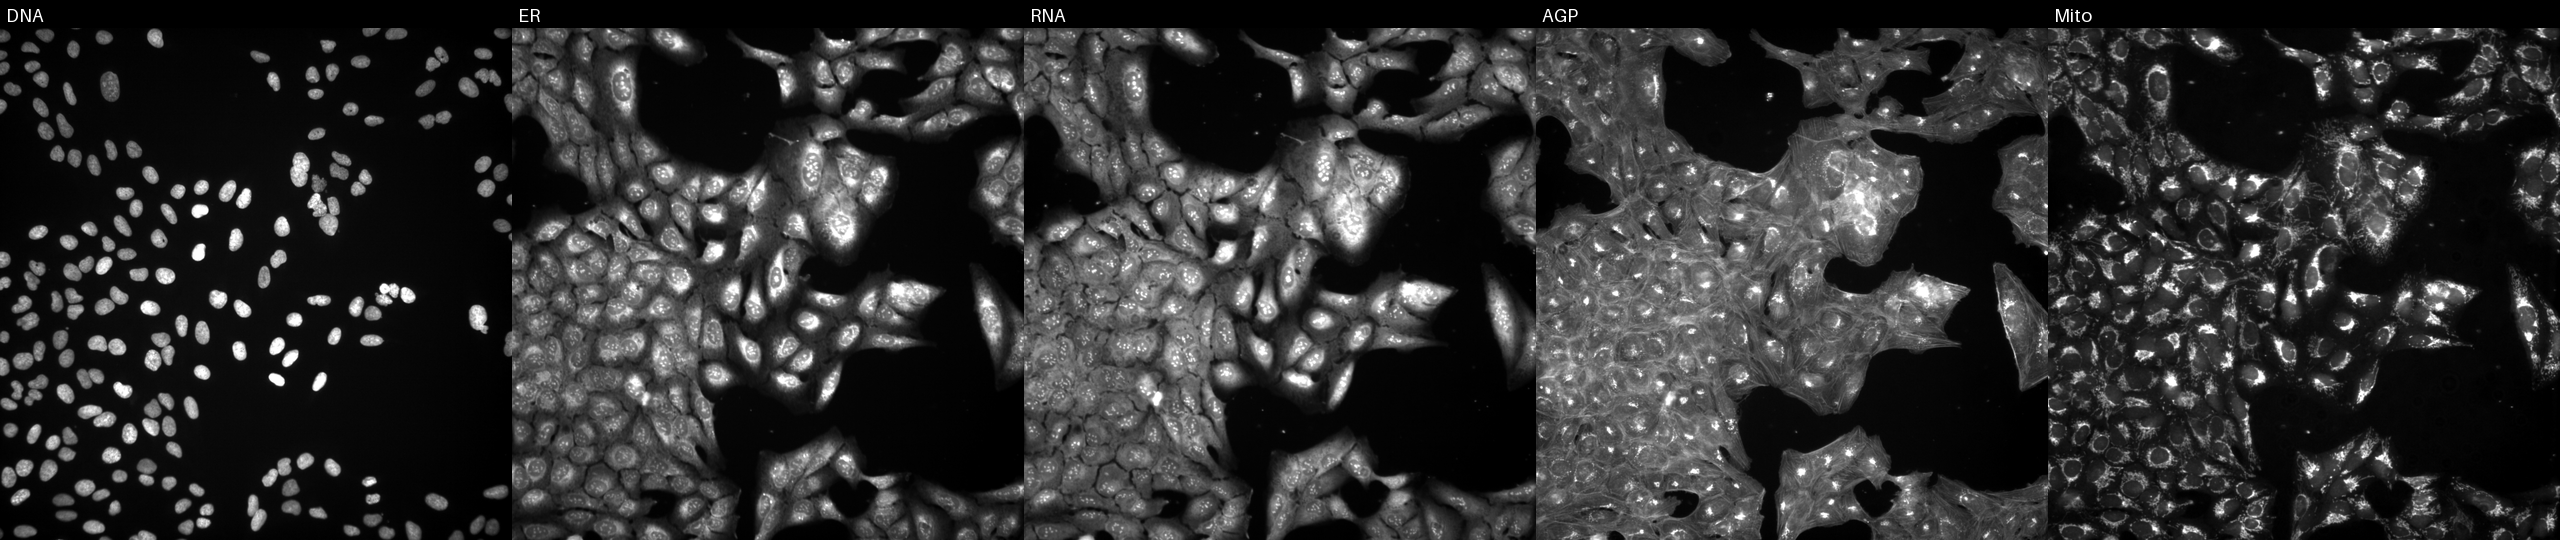
From left to right: DNA (nuclei); ER (endoplasmic reticulum); RNA (nucleoli and cytoplasmic RNA); AGP (actin cytoskeleton, Golgi, and plasma membrane); Mito (mitochondria). U2OS osteosarcoma cells perturbed with a small-molecule compound (InChIKey HSTZMXCBWJGKHG-UHFFFAOYSA-N) [SMILES: OCC1OC(Oc2cc(O)cc(C=Cc3ccc(O)cc3)c2)C(O)C(O)C1O]. Cell Painting assay, JUMP-CP dataset. Source 3, plate JCPQC052, well J15.